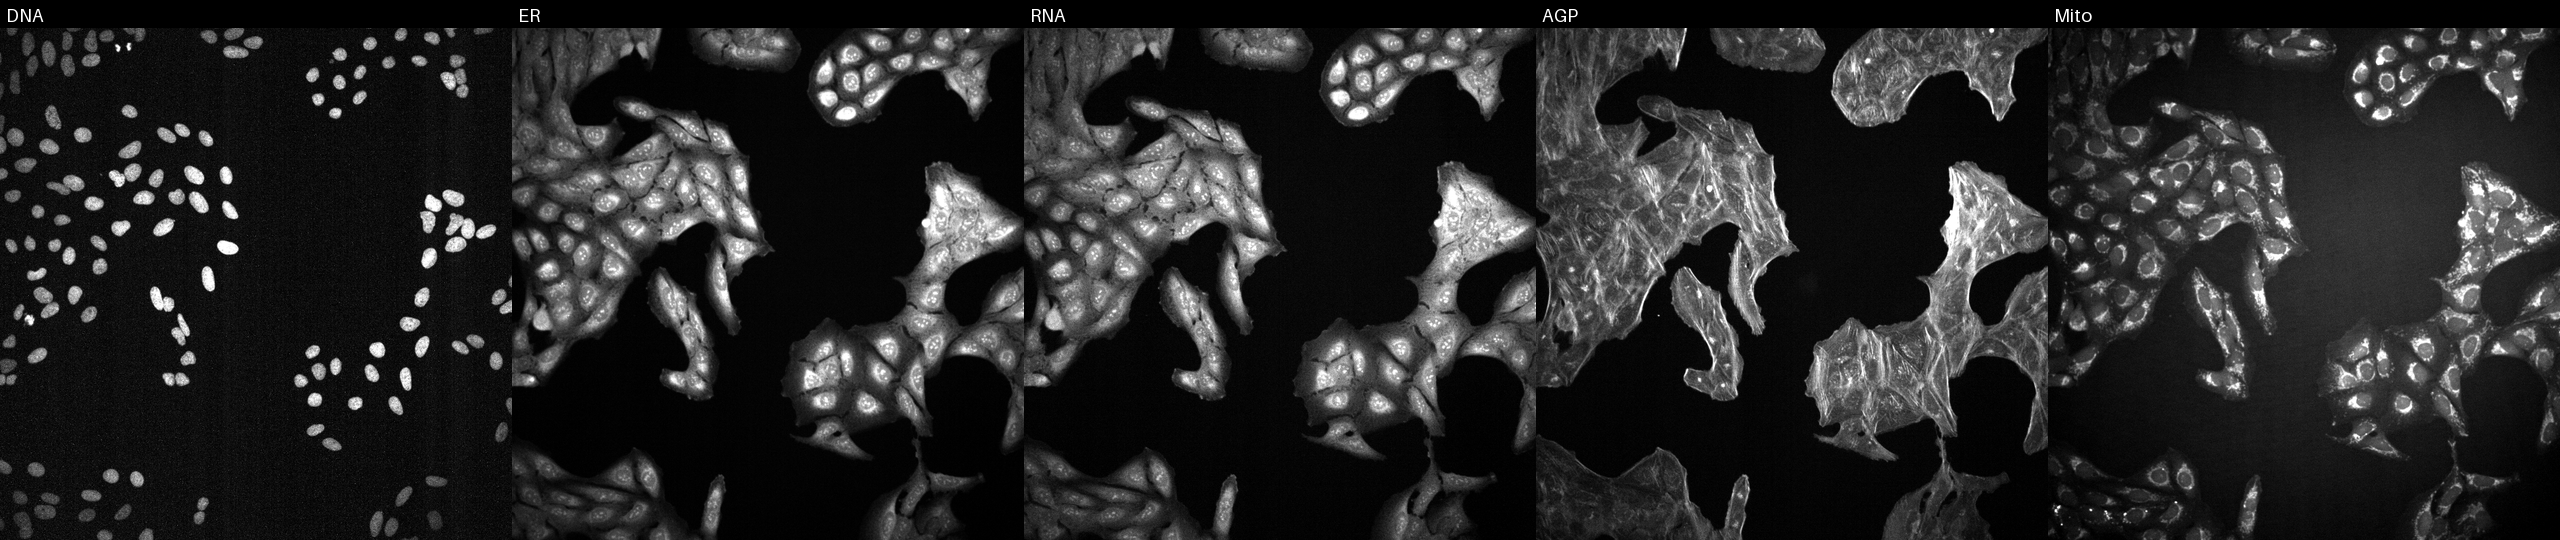
High-content fluorescence microscopy (Cell Painting). Cell line: U2OS. Perturbation: treated with DMSO vehicle only (negative control) (JUMP id JCP2022_033924). Channels (left→right): DNA (nuclei); ER (endoplasmic reticulum); RNA (nucleoli and cytoplasmic RNA); AGP (actin cytoskeleton, Golgi, and plasma membrane); Mito (mitochondria).